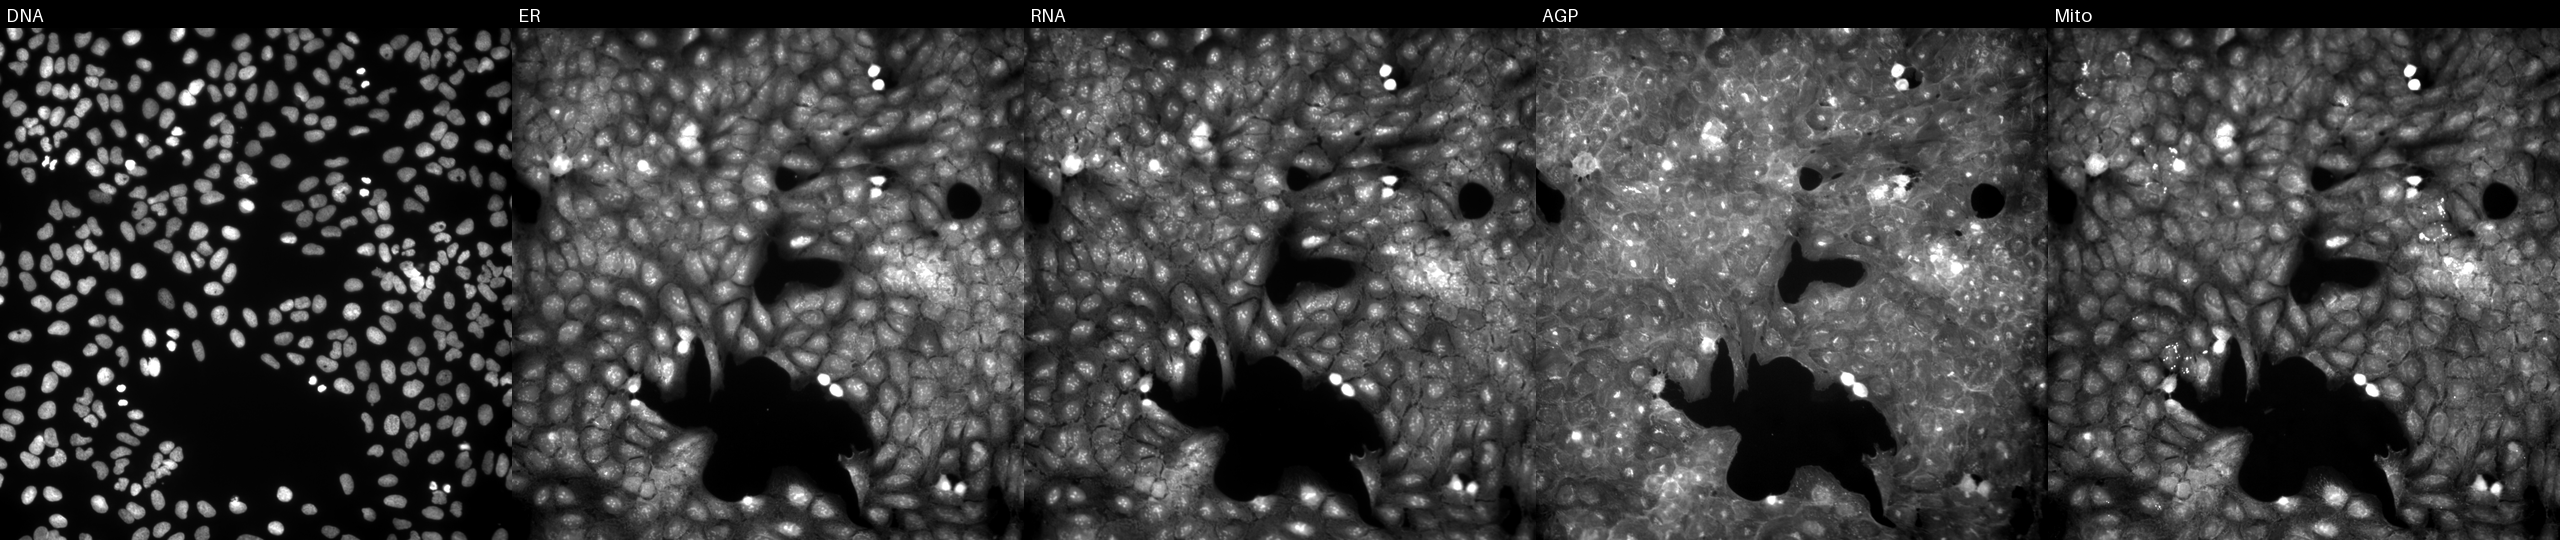
High-content fluorescence microscopy (Cell Painting). Cell line: U2OS. Perturbation: treated with a small-molecule compound. Channels (left→right): DNA, ER, RNA, AGP, and Mito. Source 9, plate GR00003381, well Z29.